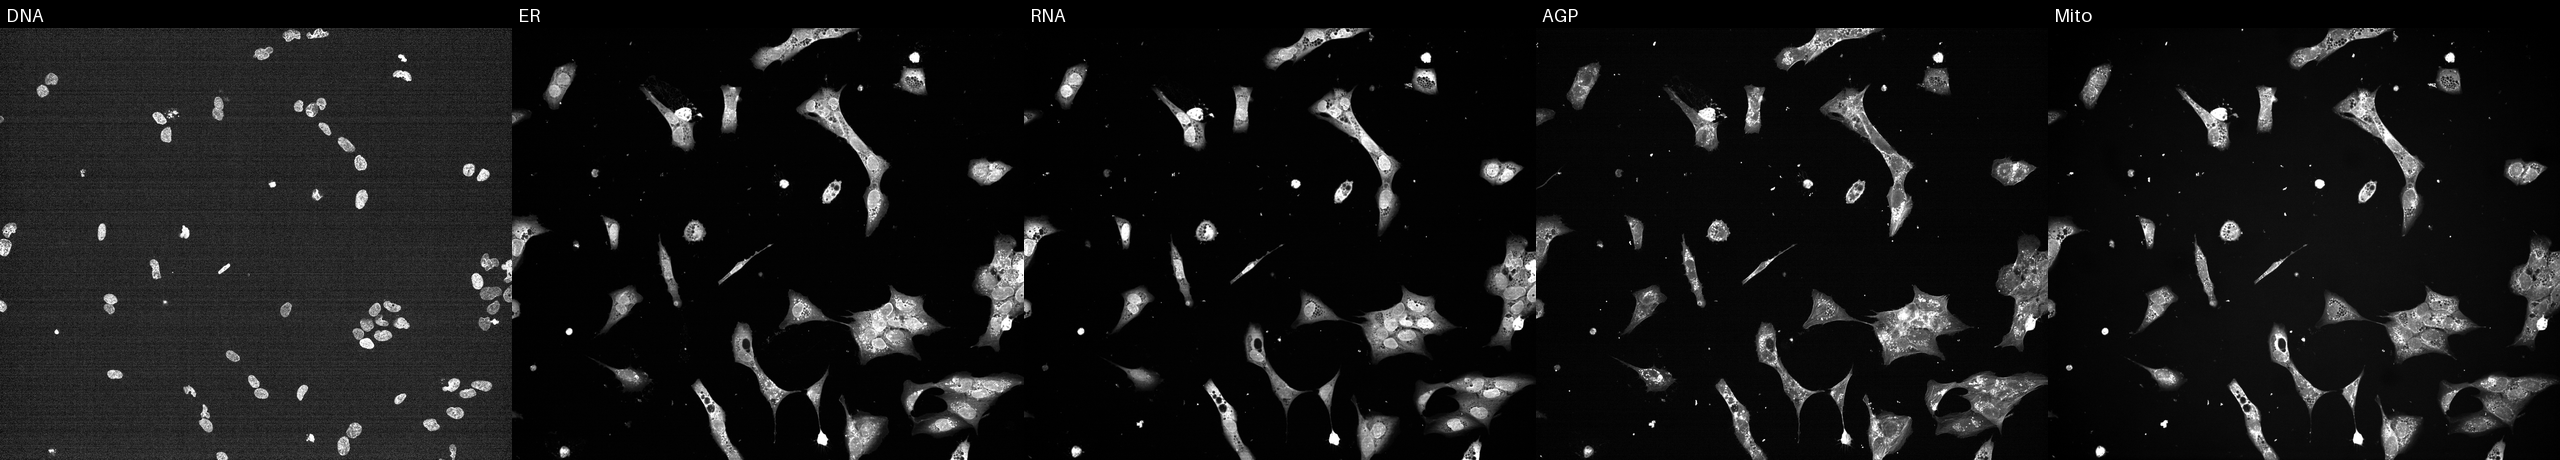
This image strip shows the five Cell Painting channels for a single field of U2OS cells perturbed with a small-molecule compound (InChIKey XLSYZSRXVVCHLS-UHFFFAOYSA-N) (JUMP id JCP2022_104437). The five panels, left to right, show DNA, ER, RNA, AGP, and Mito.